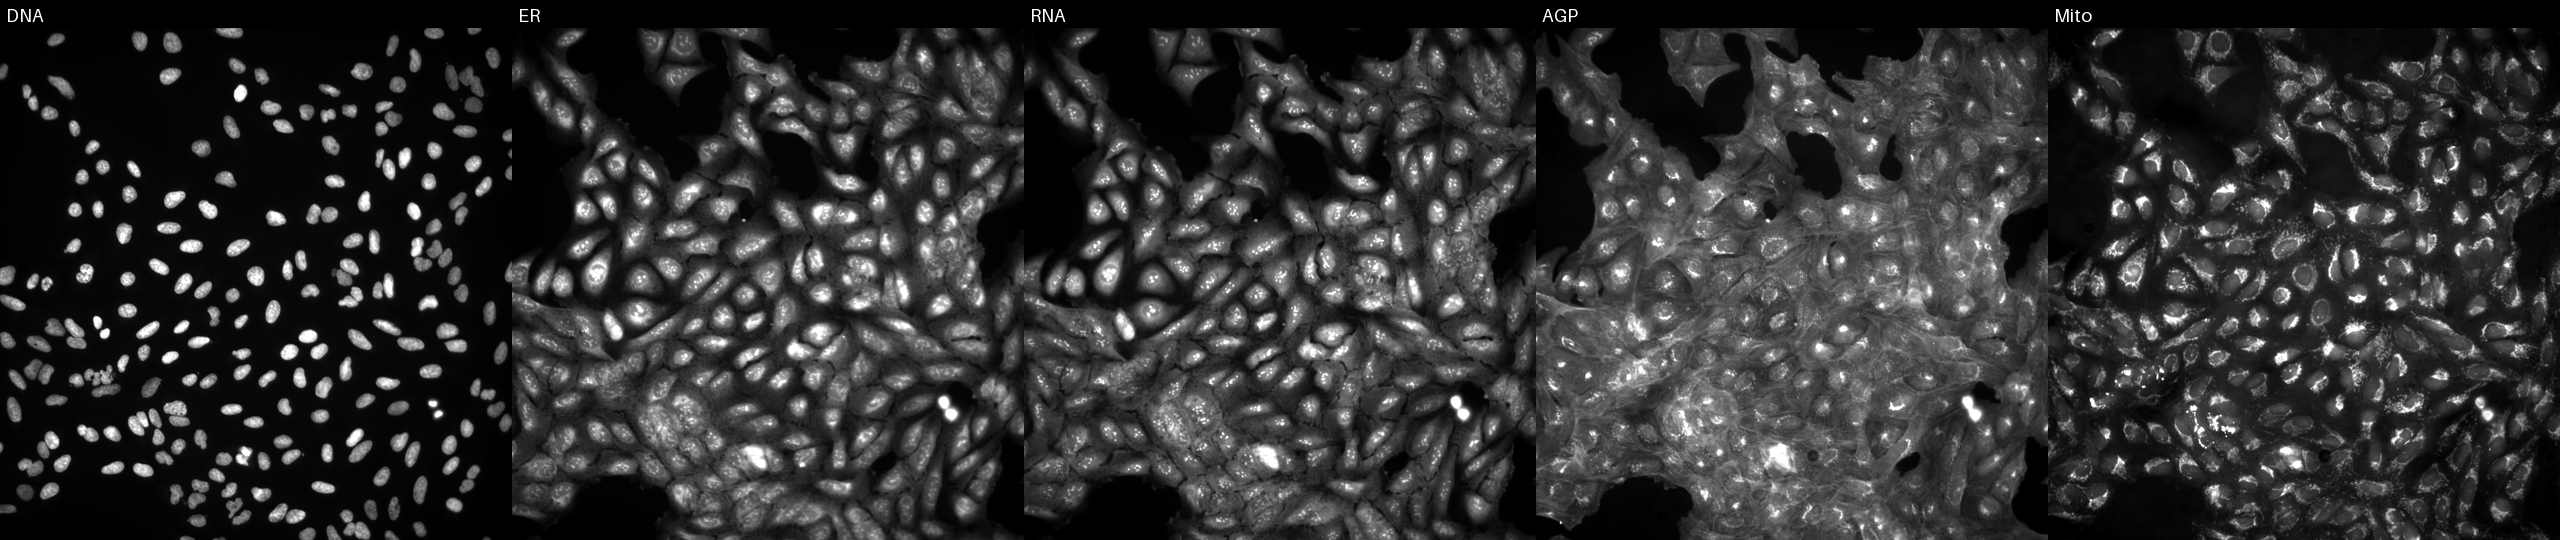
The five panels, left to right, show DNA (nuclei); ER (endoplasmic reticulum); RNA (nucleoli and cytoplasmic RNA); AGP (actin cytoskeleton, Golgi, and plasma membrane); Mito (mitochondria). U2OS osteosarcoma cells untreated (empty-well control). Cell Painting assay, JUMP-CP dataset. Source 4, plate BR00123946, well L20.